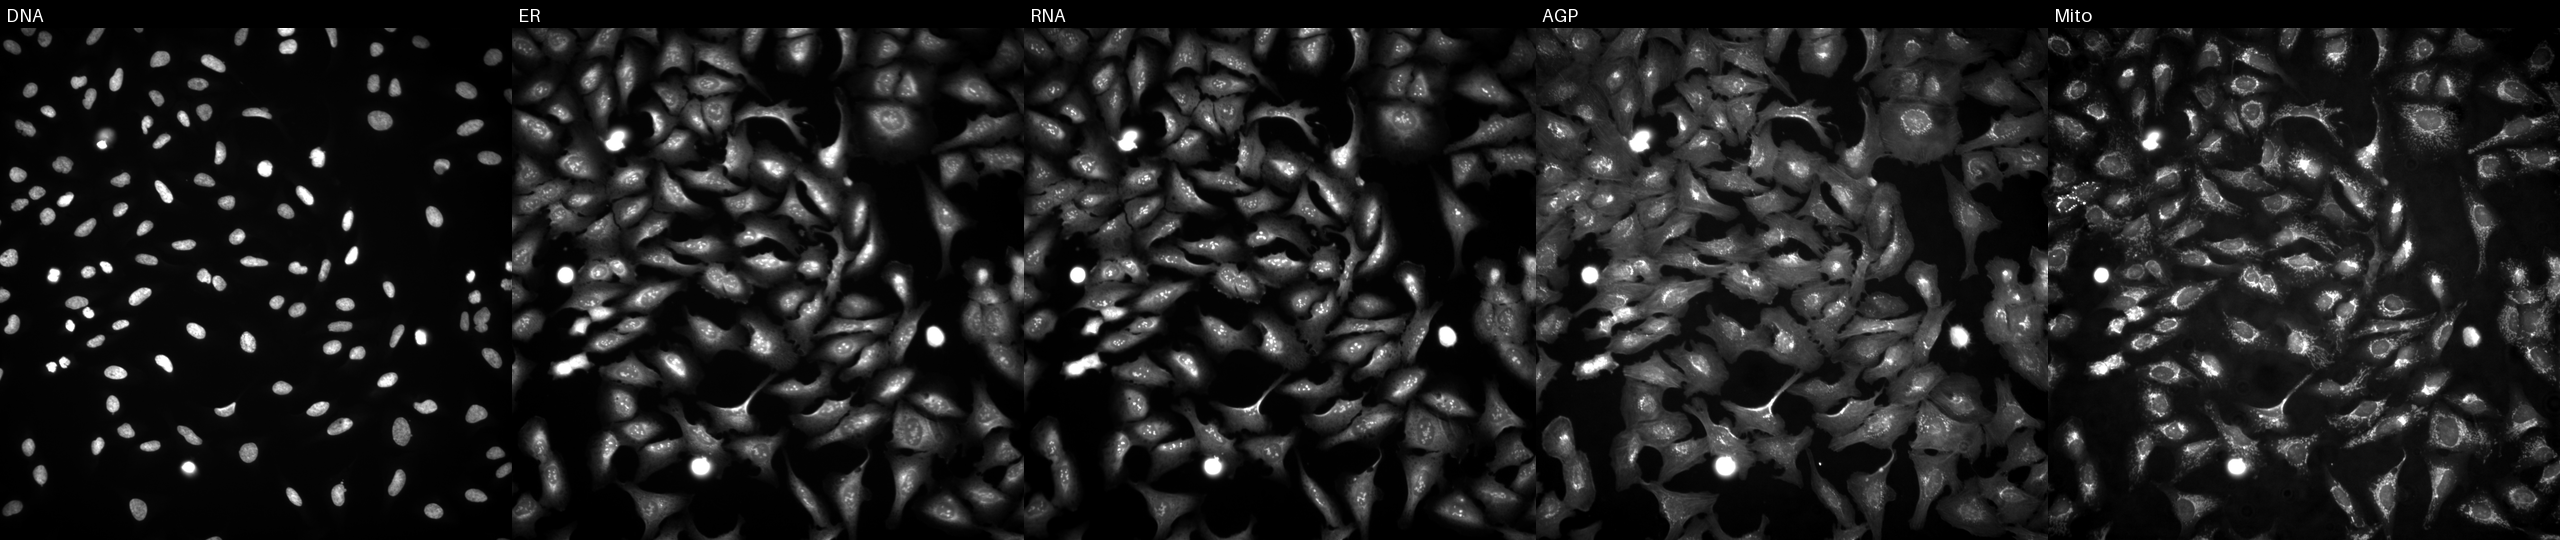
JUMP Cell Painting — ORF plate. U2OS cells with VAPB overexpressed (ORF). The five panels, left to right, show DNA (nuclei); ER (endoplasmic reticulum); RNA (nucleoli and cytoplasmic RNA); AGP (actin cytoskeleton, Golgi, and plasma membrane); Mito (mitochondria). Source 4, plate BR00124787, well D16.